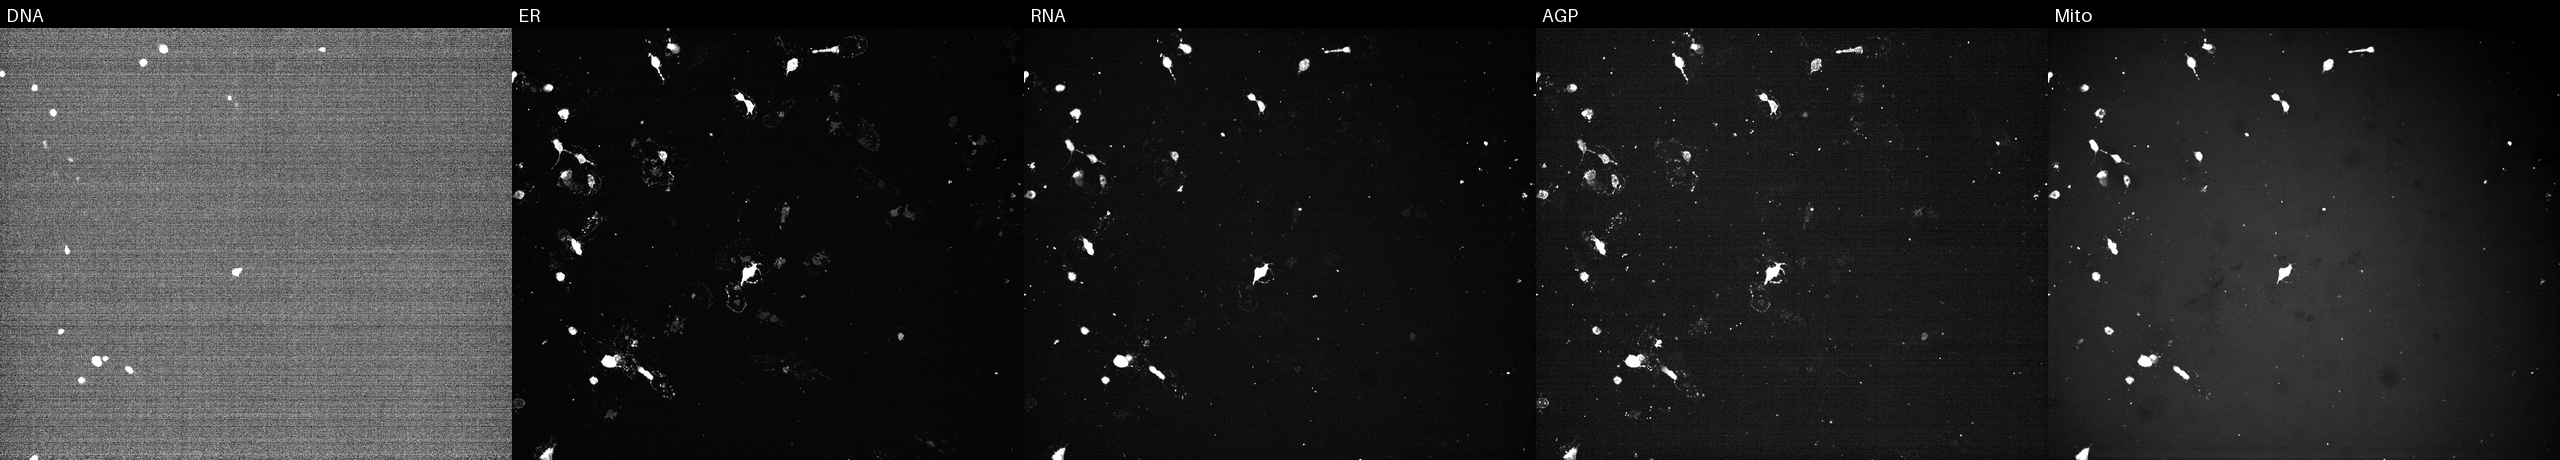
U2OS cells, Cell Painting assay, perturbed with a small-molecule compound (InChIKey DPJNKUOXBZSZAI-UHFFFAOYSA-N). Channels (left→right): DNA, ER, RNA, AGP, and Mito. Each panel is percentile-stretched 16-bit fluorescence.